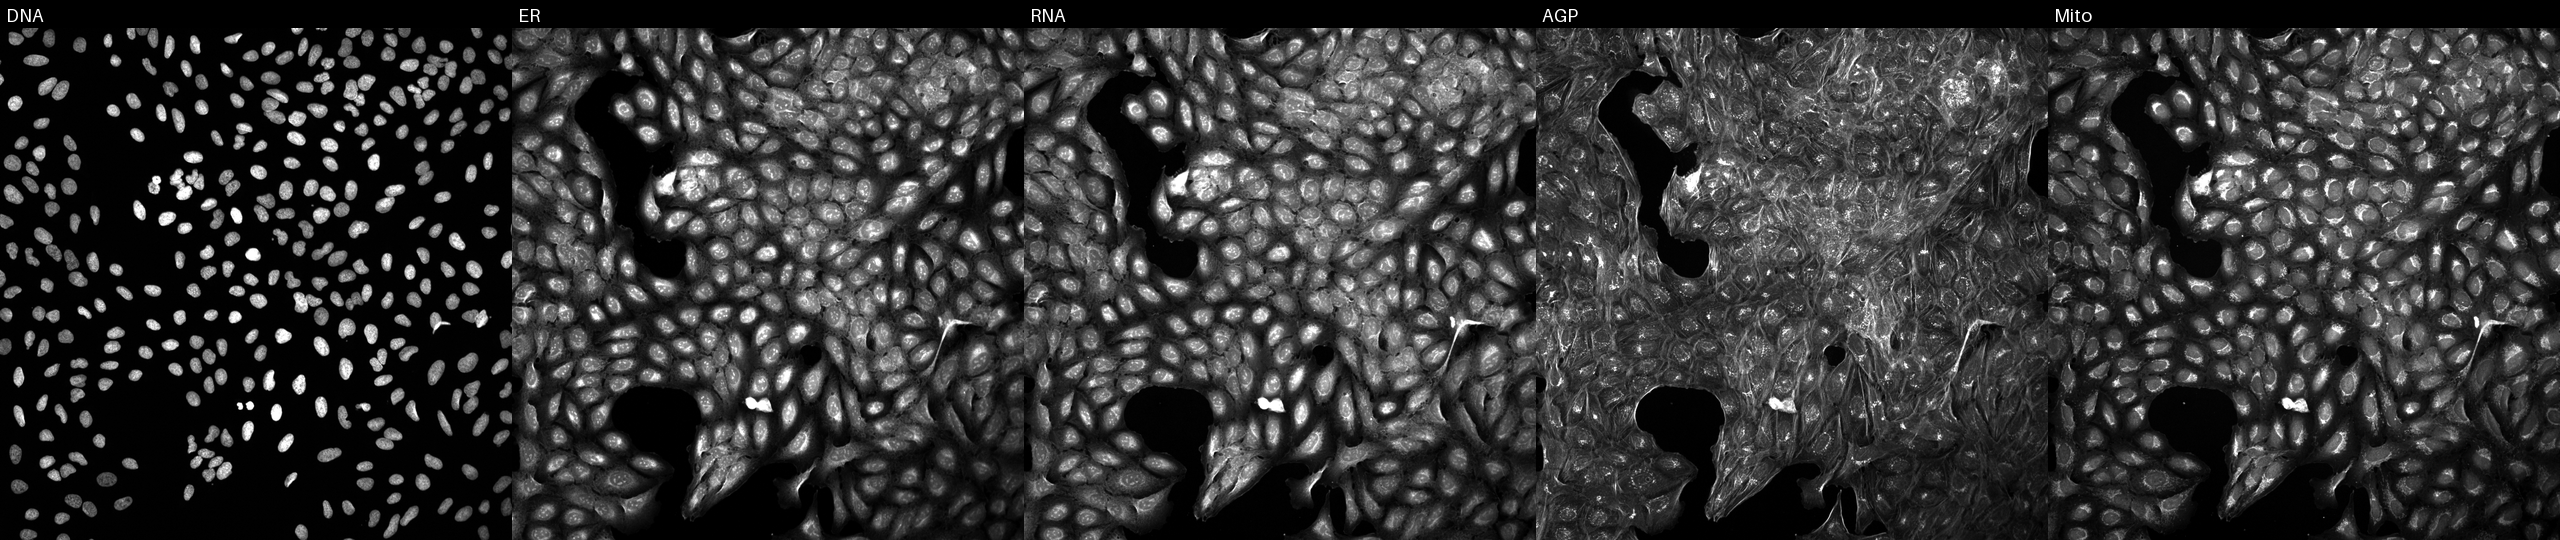
The five panels, left to right, show DNA (nuclei); ER (endoplasmic reticulum); RNA (nucleoli and cytoplasmic RNA); AGP (actin cytoskeleton, Golgi, and plasma membrane); Mito (mitochondria). U2OS osteosarcoma cells exposed to a small-molecule compound. Cell Painting assay, JUMP-CP dataset.